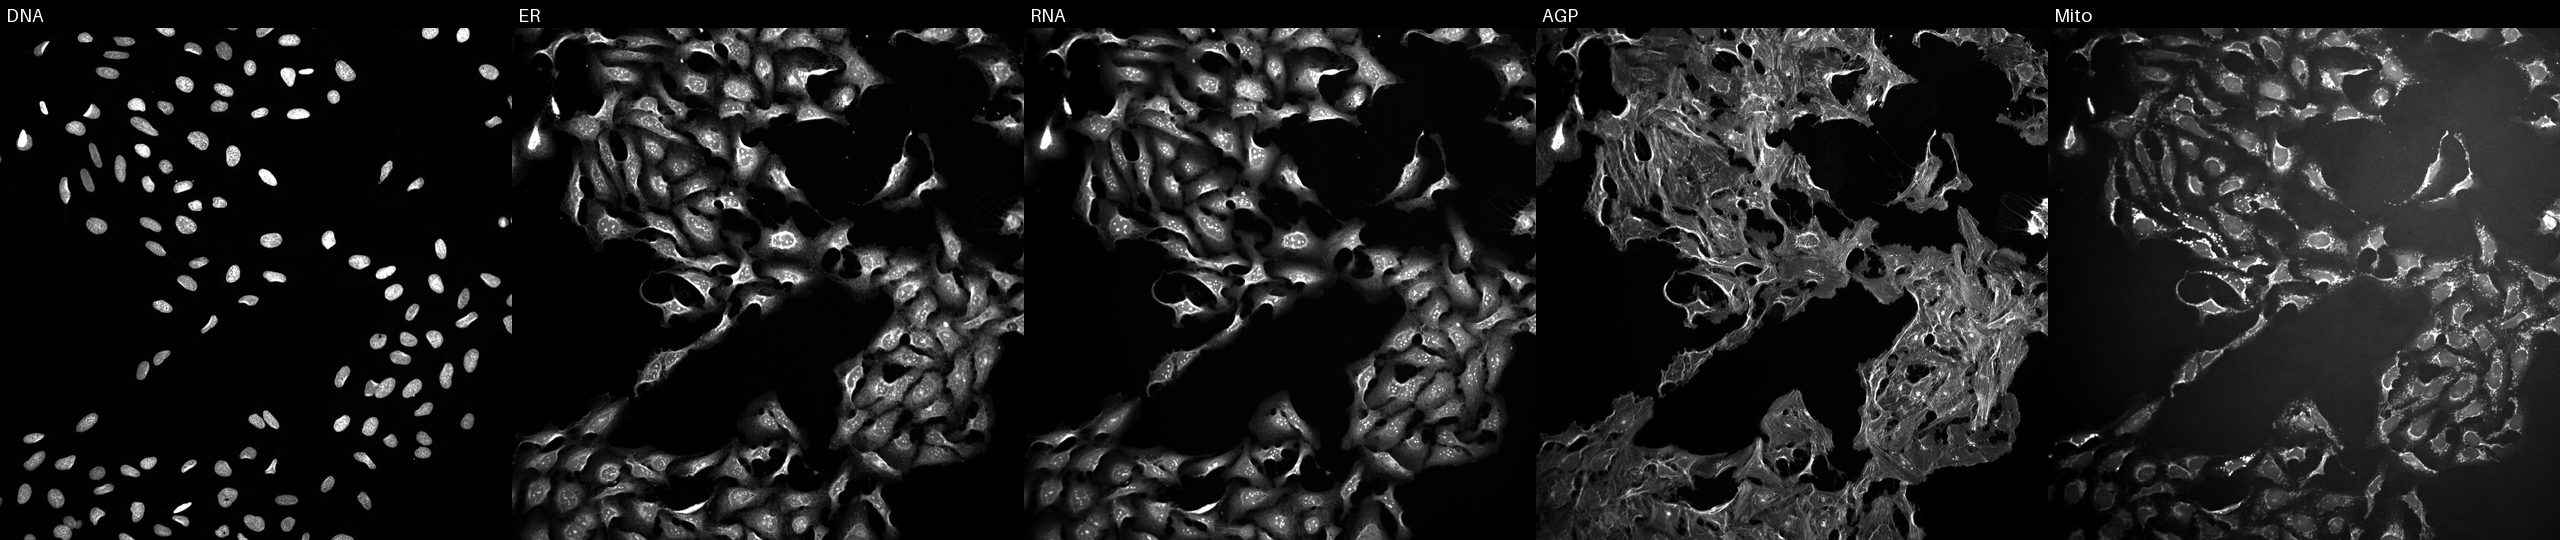
U2OS cells, Cell Painting assay, treated with FK-866 (positive-control compound). Panels show, left to right, DNA (nuclei); ER (endoplasmic reticulum); RNA (nucleoli and cytoplasmic RNA); AGP (actin cytoskeleton, Golgi, and plasma membrane); Mito (mitochondria). Each panel is percentile-stretched 16-bit fluorescence.